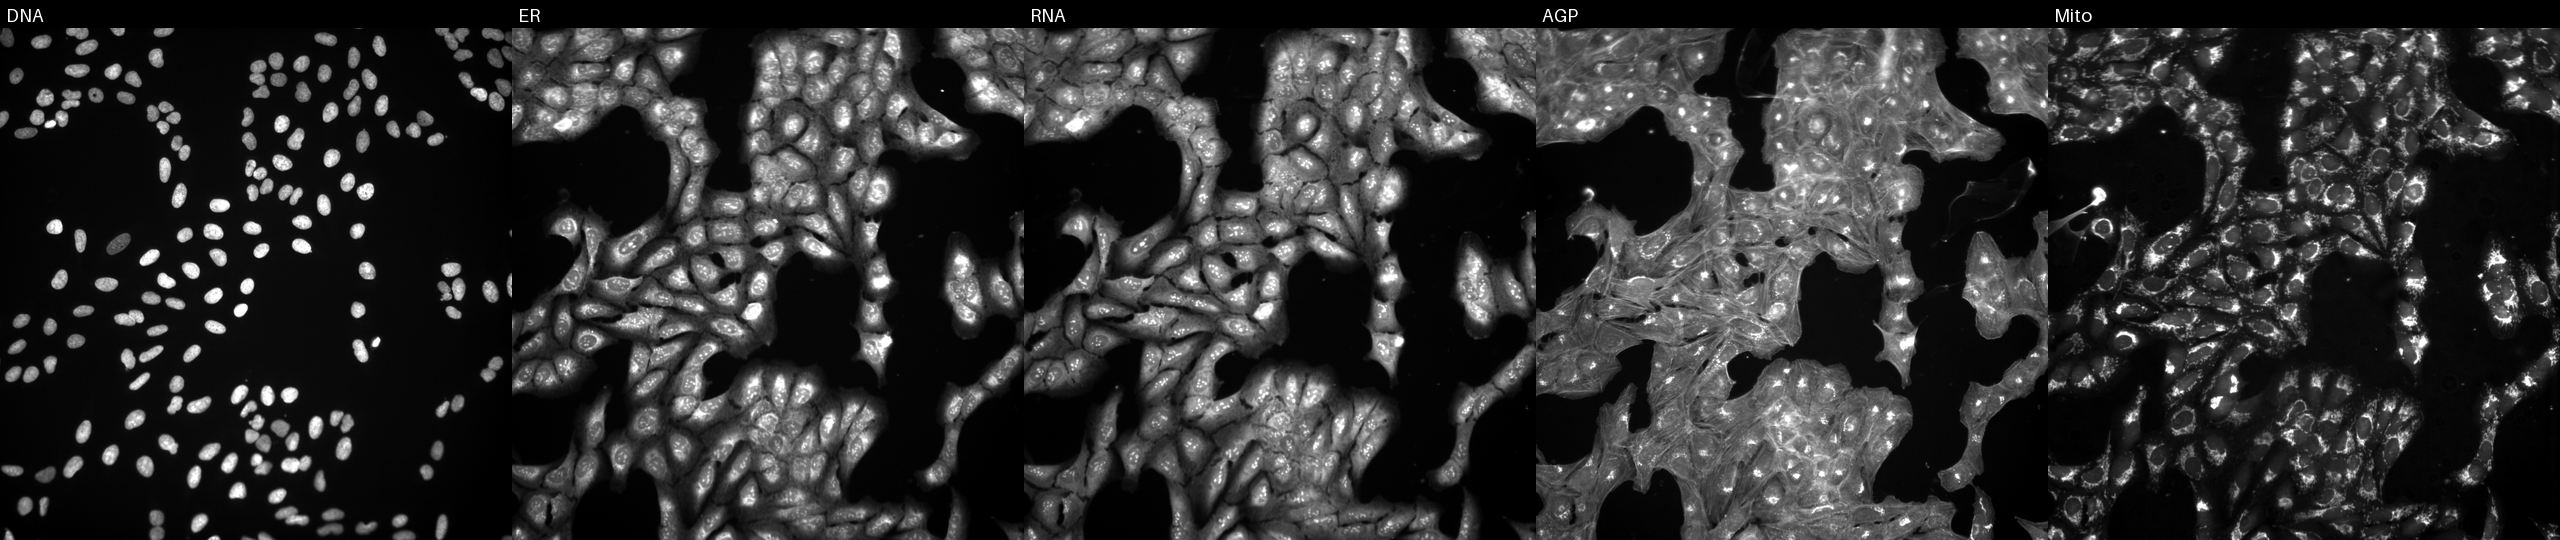
The five panels, left to right, show Hoechst 33342, concanavalin A, SYTO 14, phalloidin and WGA, MitoTracker. U2OS osteosarcoma cells treated with a small-molecule compound (InChIKey HUBFXZZXLSNYSG-UHFFFAOYSA-N). Cell Painting assay, JUMP-CP dataset. Source 3, plate BR5867b3, well P15.